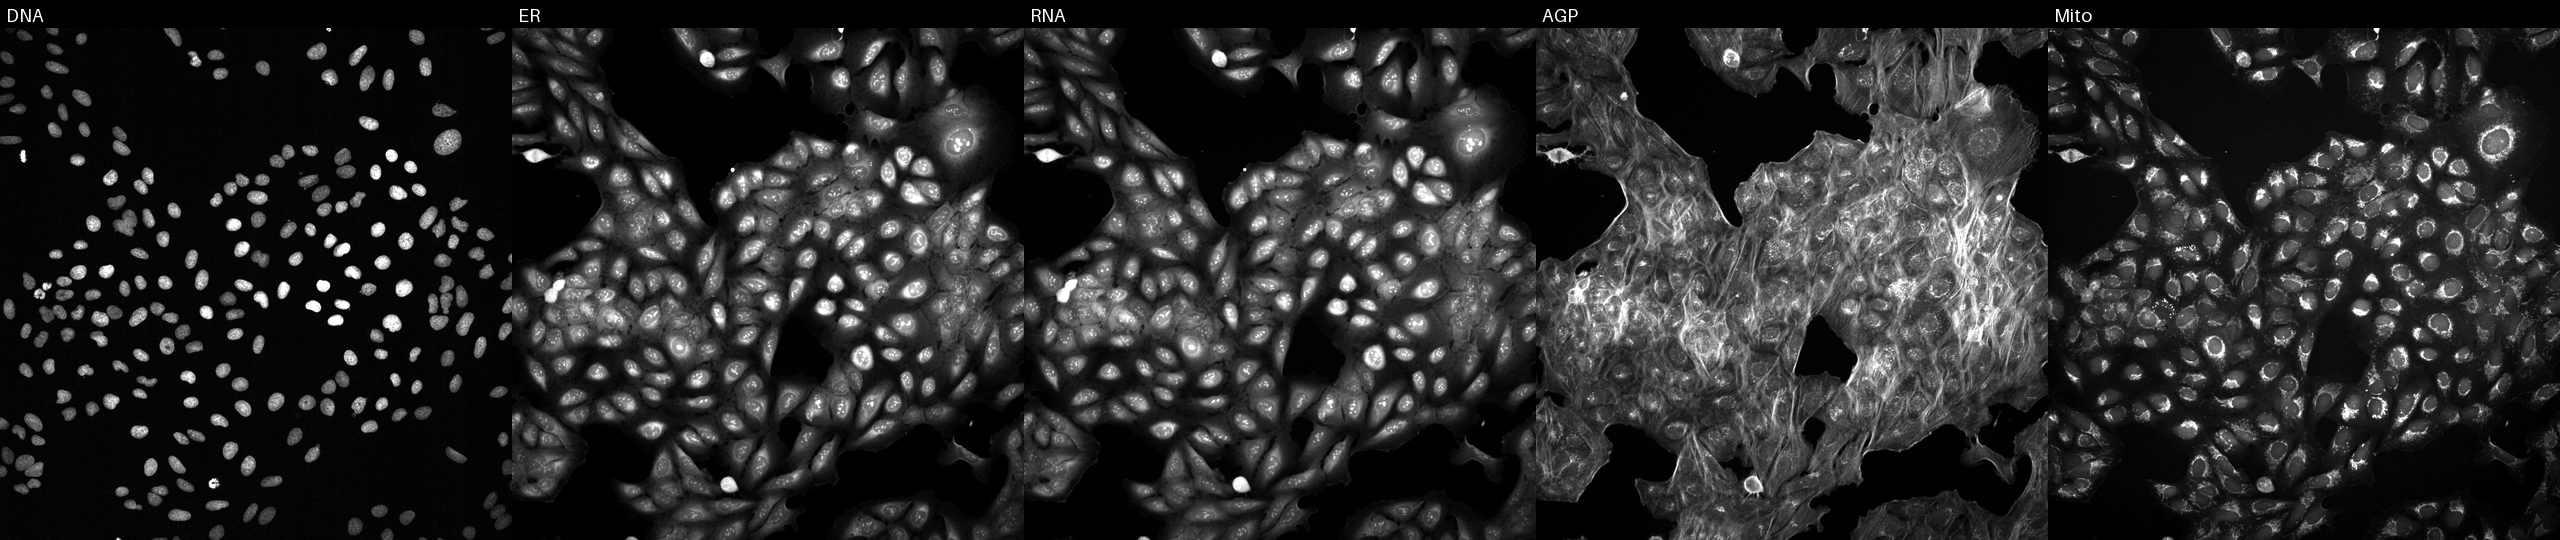
High-content fluorescence microscopy (Cell Painting). Cell line: U2OS. Perturbation: with an unidentified perturbation (not annotated in JUMP metadata). Panels show, left to right, DNA (nuclei); ER (endoplasmic reticulum); RNA (nucleoli and cytoplasmic RNA); AGP (actin cytoskeleton, Golgi, and plasma membrane); Mito (mitochondria).